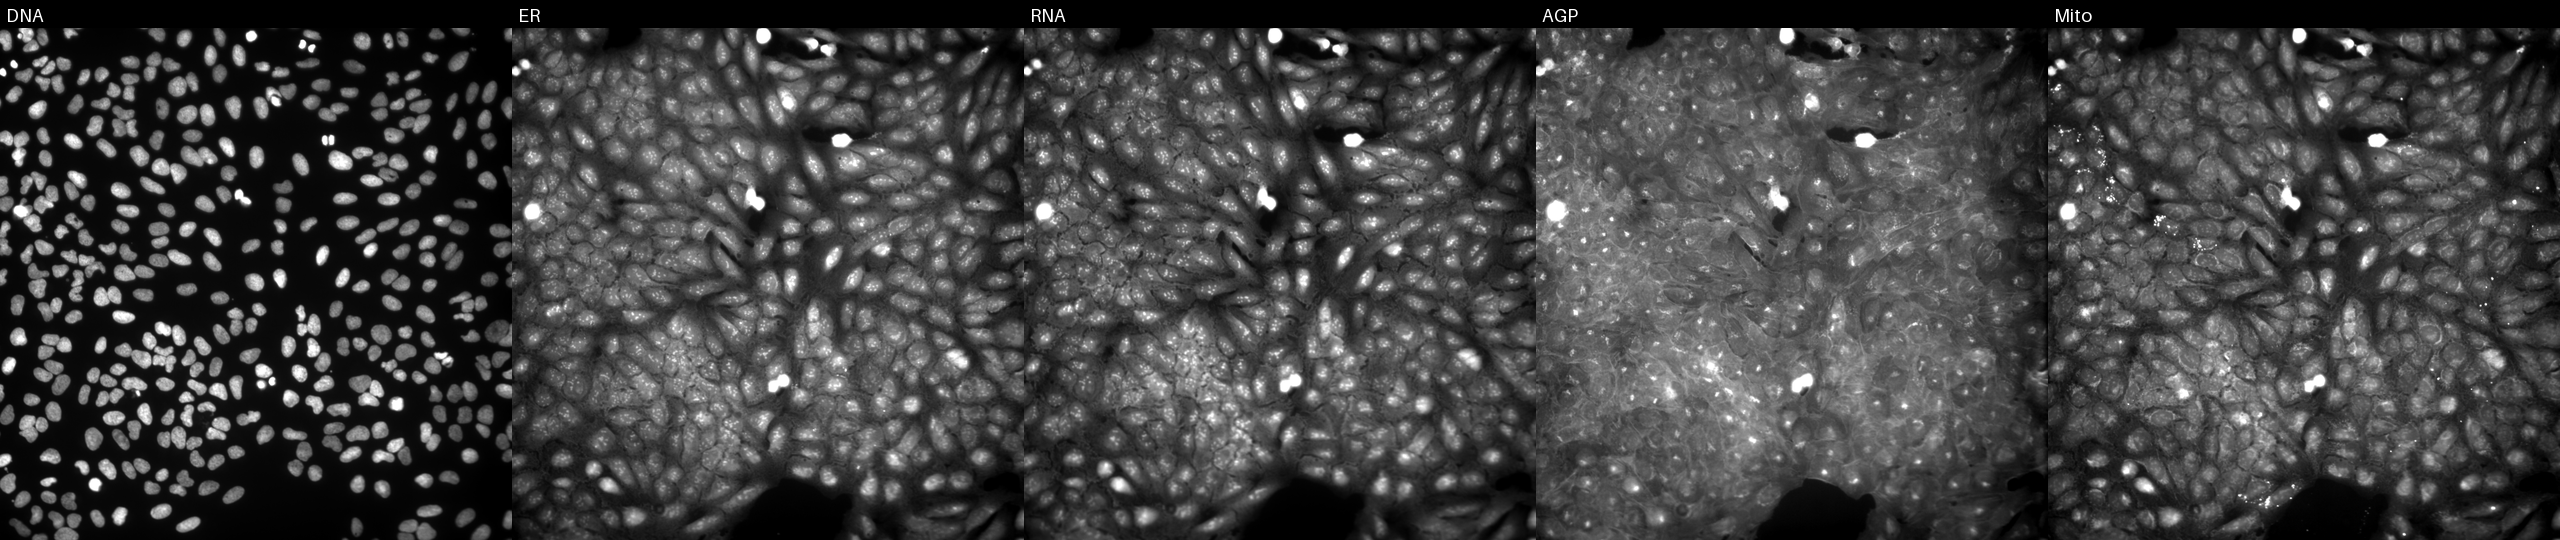
Five-channel Cell Painting image of U2OS cells perturbed with a small-molecule compound (InChIKey FWCWAROYBYYKRO-UHFFFAOYSA-N) (JUMP id JCP2022_023342). The five panels, left to right, show Hoechst 33342, concanavalin A, SYTO 14, phalloidin and WGA, MitoTracker. Source 9, plate GR00003382, well Z28.